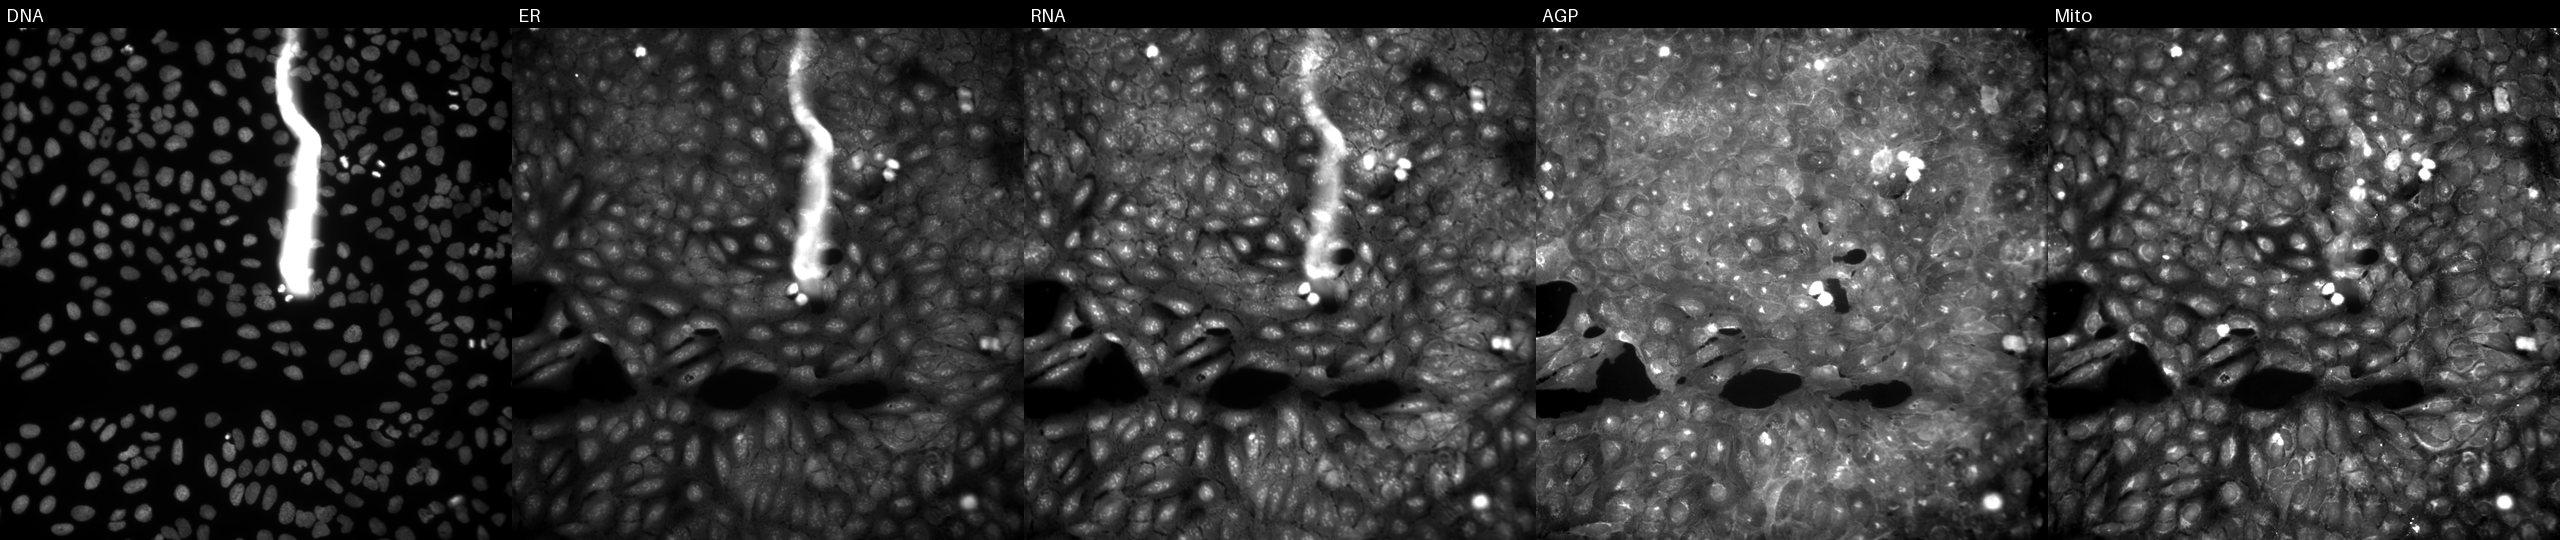
Five-channel Cell Painting image of U2OS cells exposed to a small-molecule compound (InChIKey ARRASWWBPLATOR-UHFFFAOYSA-N) (JUMP id JCP2022_003373). The five panels, left to right, show Hoechst 33342, concanavalin A, SYTO 14, phalloidin and WGA, MitoTracker. Source 9, plate GR00003381, well M41.